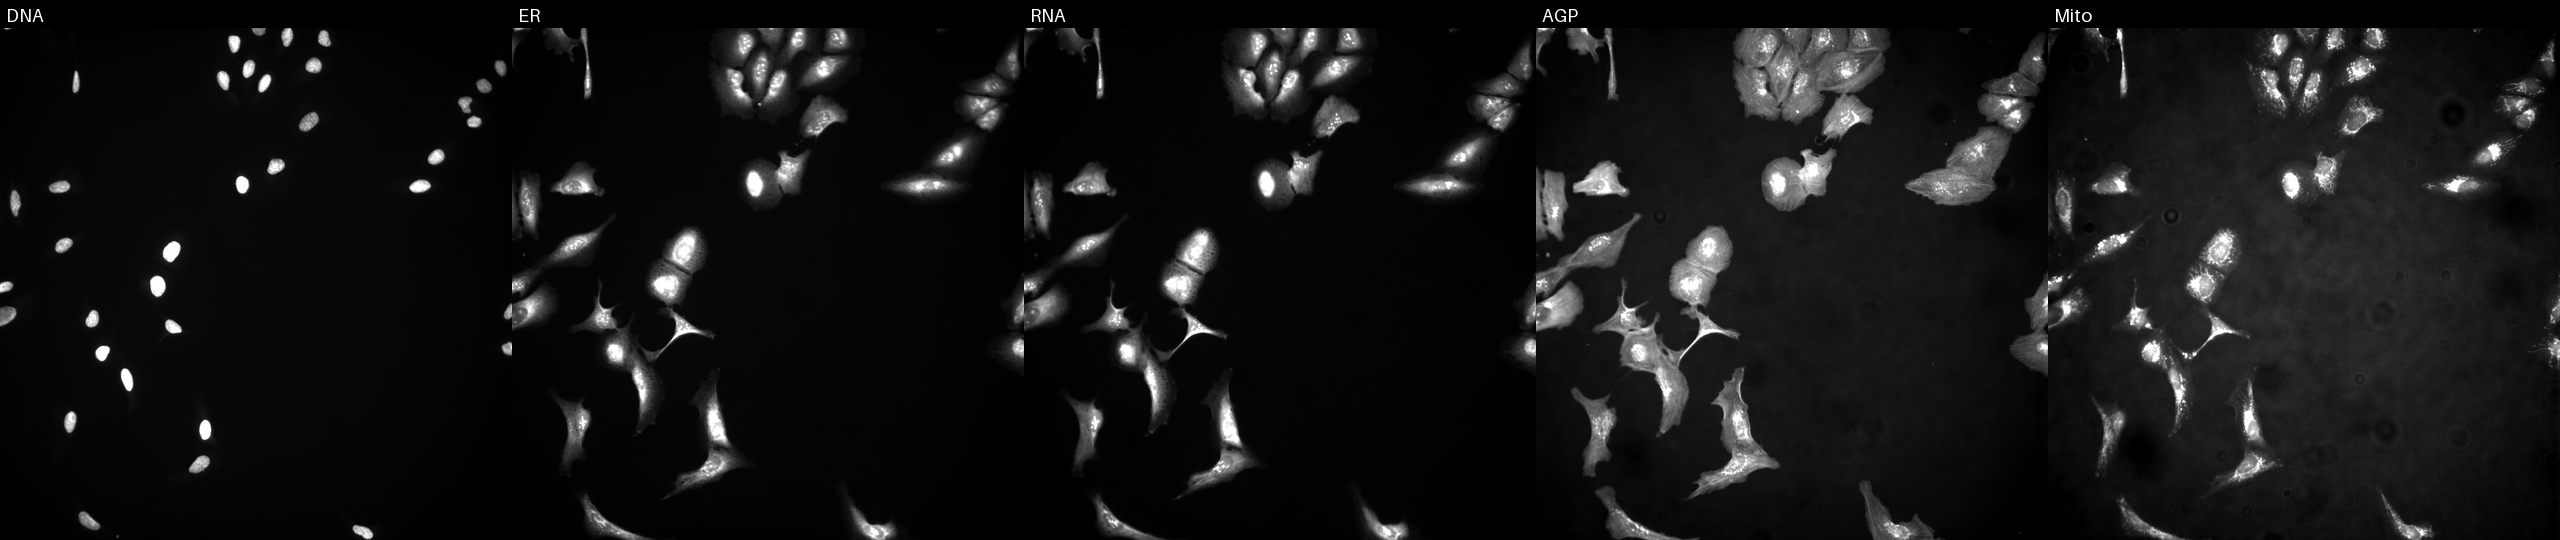
Panels show, left to right, Hoechst 33342, concanavalin A, SYTO 14, phalloidin and WGA, MitoTracker. U2OS osteosarcoma cells with IPO11 overexpressed (ORF). Cell Painting assay, JUMP-CP dataset.